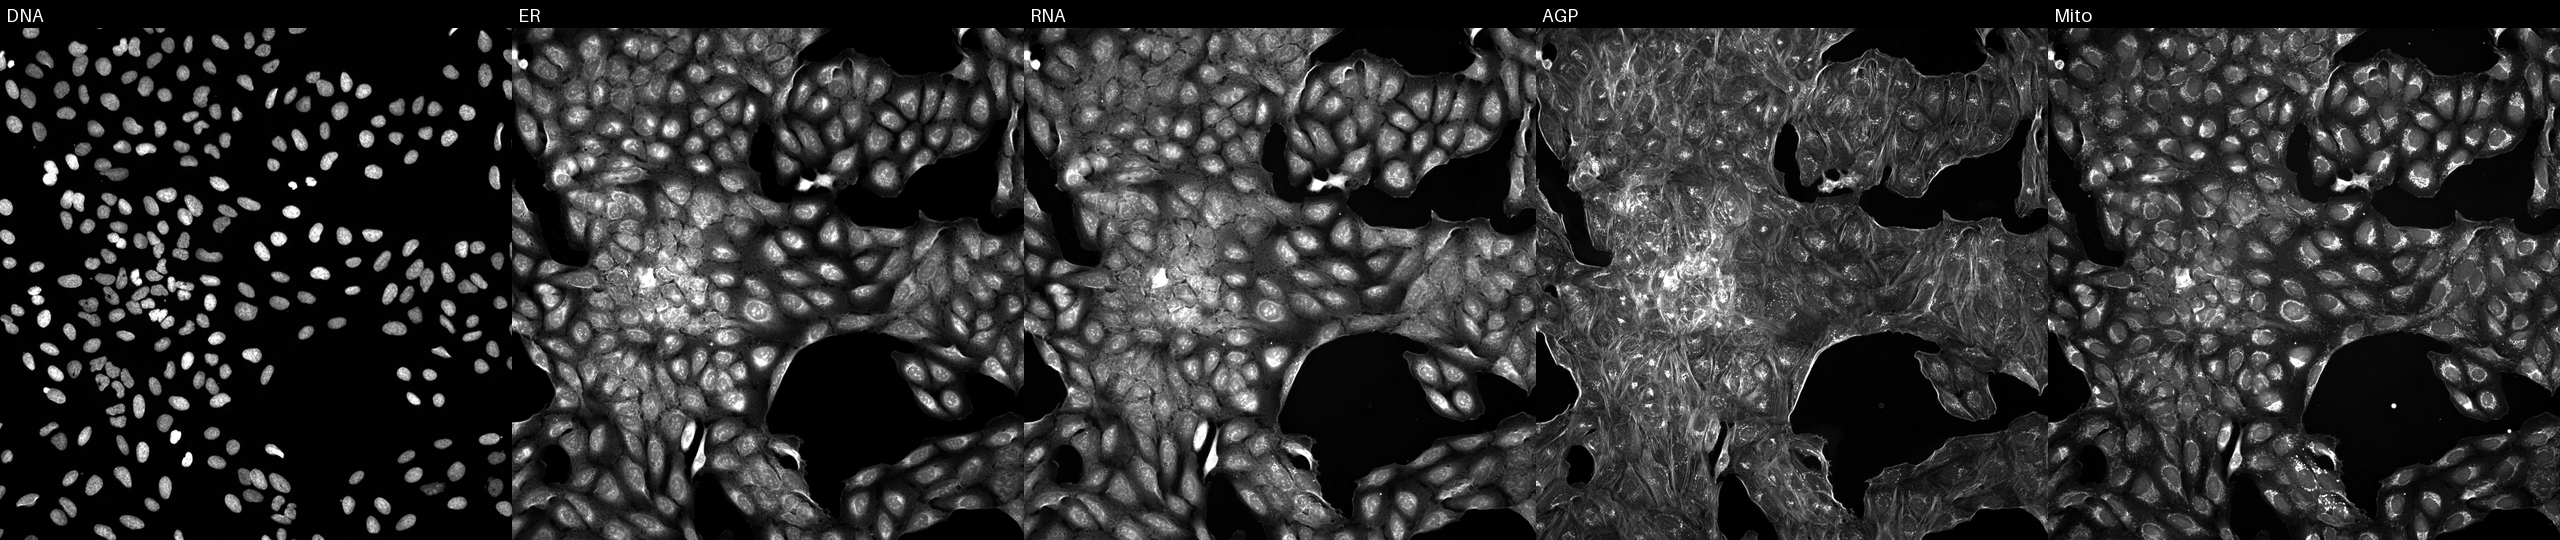
U2OS cells, Cell Painting assay, exposed to a small-molecule compound (InChIKey KUUJEXLRLIPQQJ-UHFFFAOYSA-N) (JUMP id JCP2022_047143). Channels (left→right): DNA (nuclei); ER (endoplasmic reticulum); RNA (nucleoli and cytoplasmic RNA); AGP (actin cytoskeleton, Golgi, and plasma membrane); Mito (mitochondria). Each panel is percentile-stretched 16-bit fluorescence.